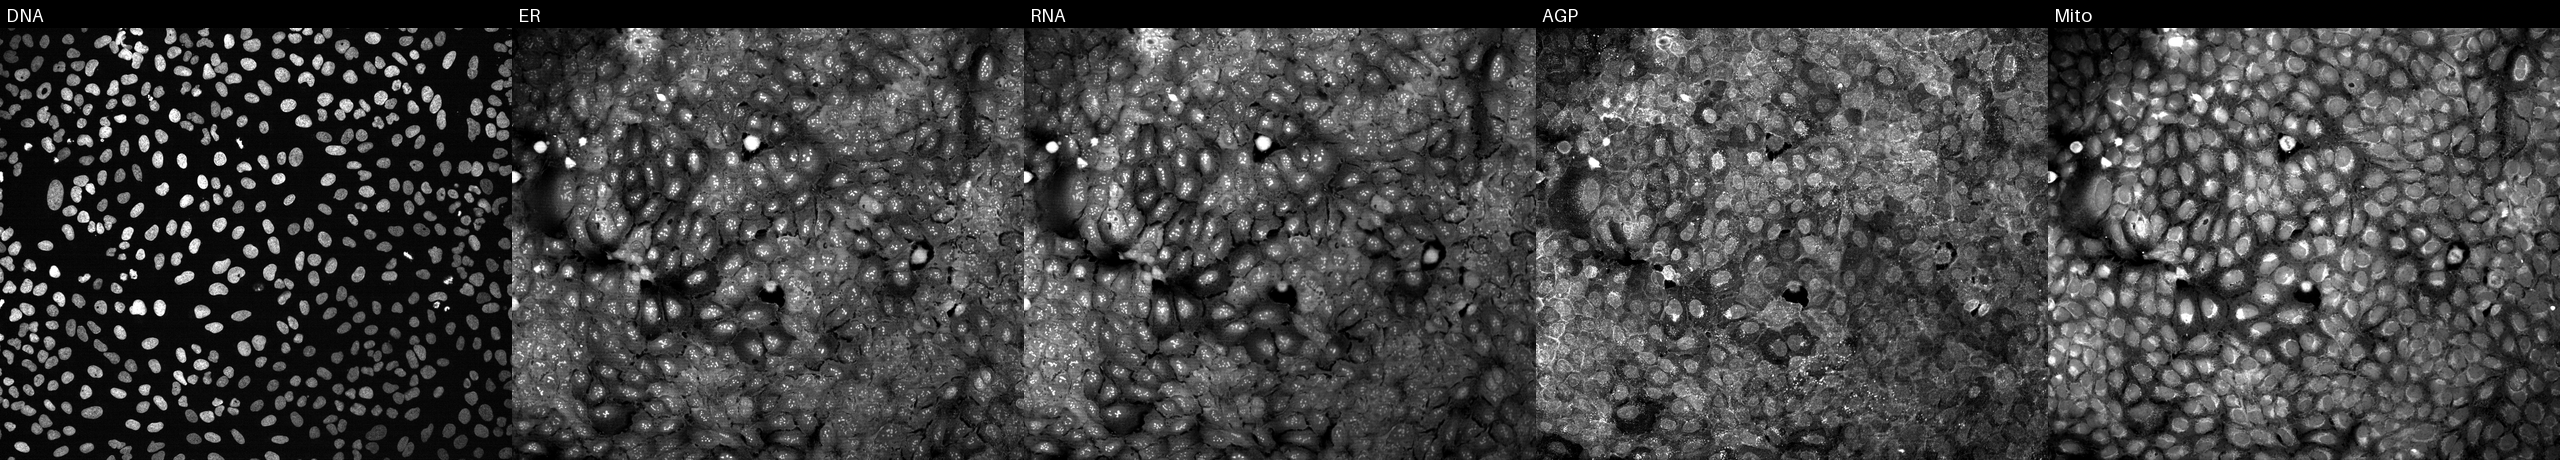
This image strip shows the five Cell Painting channels for a single field of U2OS cells exposed to the positive-control compound quinidine (JUMP id JCP2022_050797). Panels show, left to right, DNA (nuclei); ER (endoplasmic reticulum); RNA (nucleoli and cytoplasmic RNA); AGP (actin cytoskeleton, Golgi, and plasma membrane); Mito (mitochondria).